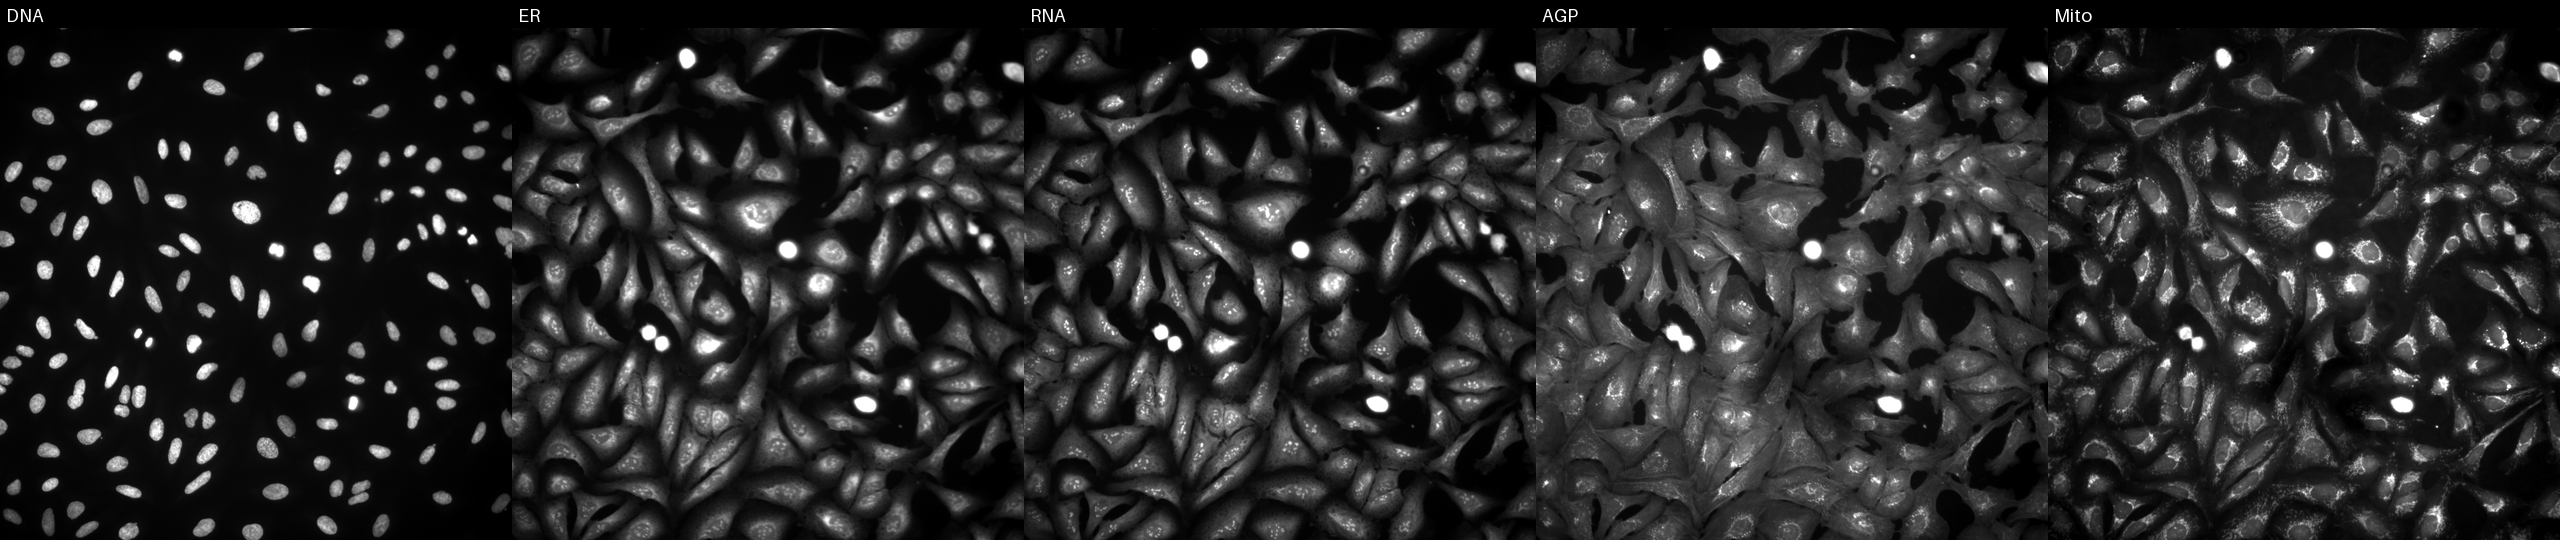
JUMP Cell Painting — ORF plate. U2OS cells transduced with an ORF construct for SLC39A4. From left to right: Hoechst 33342, concanavalin A, SYTO 14, phalloidin and WGA, MitoTracker. Source 4, plate BR00124790, well G15.